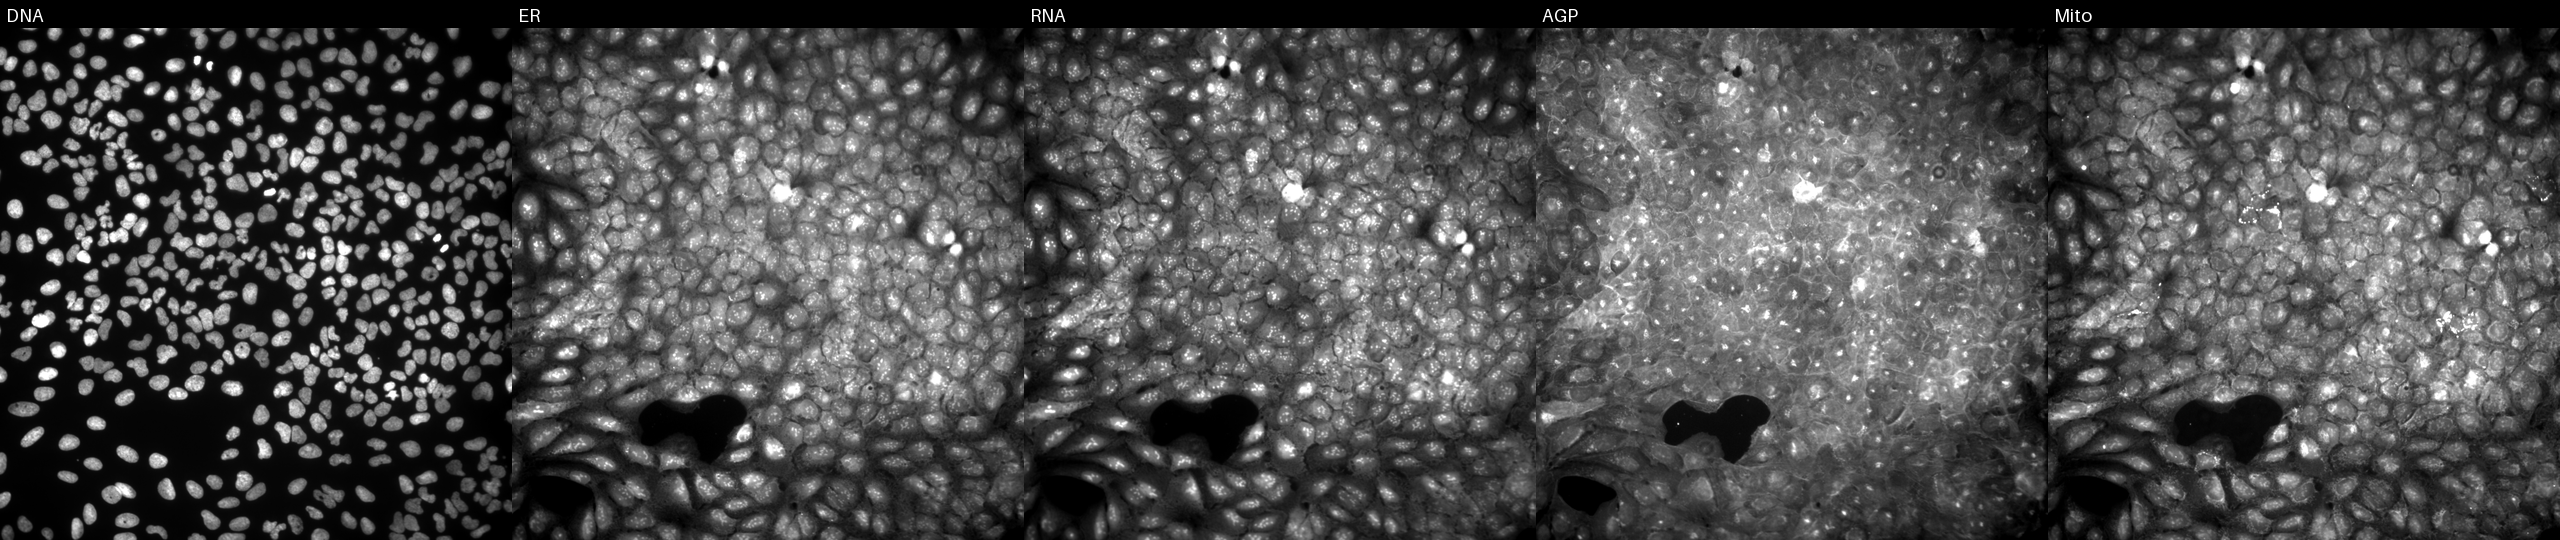
Five-channel Cell Painting image of U2OS cells treated with DMSO vehicle only (negative control). The five panels, left to right, show Hoechst 33342, concanavalin A, SYTO 14, phalloidin and WGA, MitoTracker.